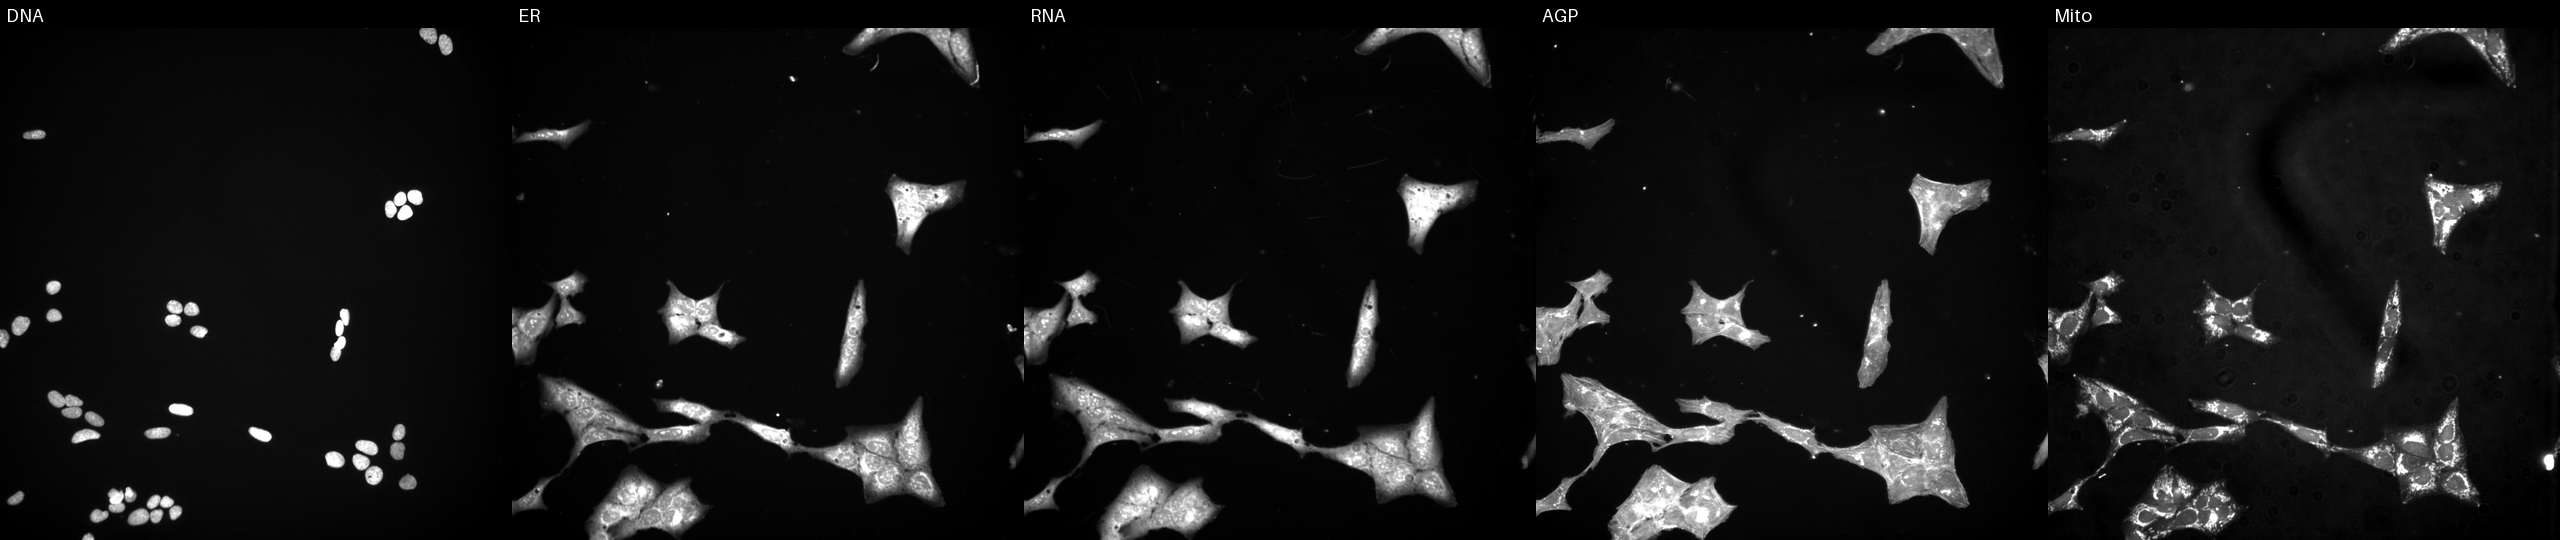
The five panels, left to right, show Hoechst 33342, concanavalin A, SYTO 14, phalloidin and WGA, MitoTracker. U2OS osteosarcoma cells perturbed with a small-molecule compound (InChIKey KAJXOWFGKYKMMZ-UHFFFAOYSA-N) (JUMP id JCP2022_043287). Cell Painting assay, JUMP-CP dataset.